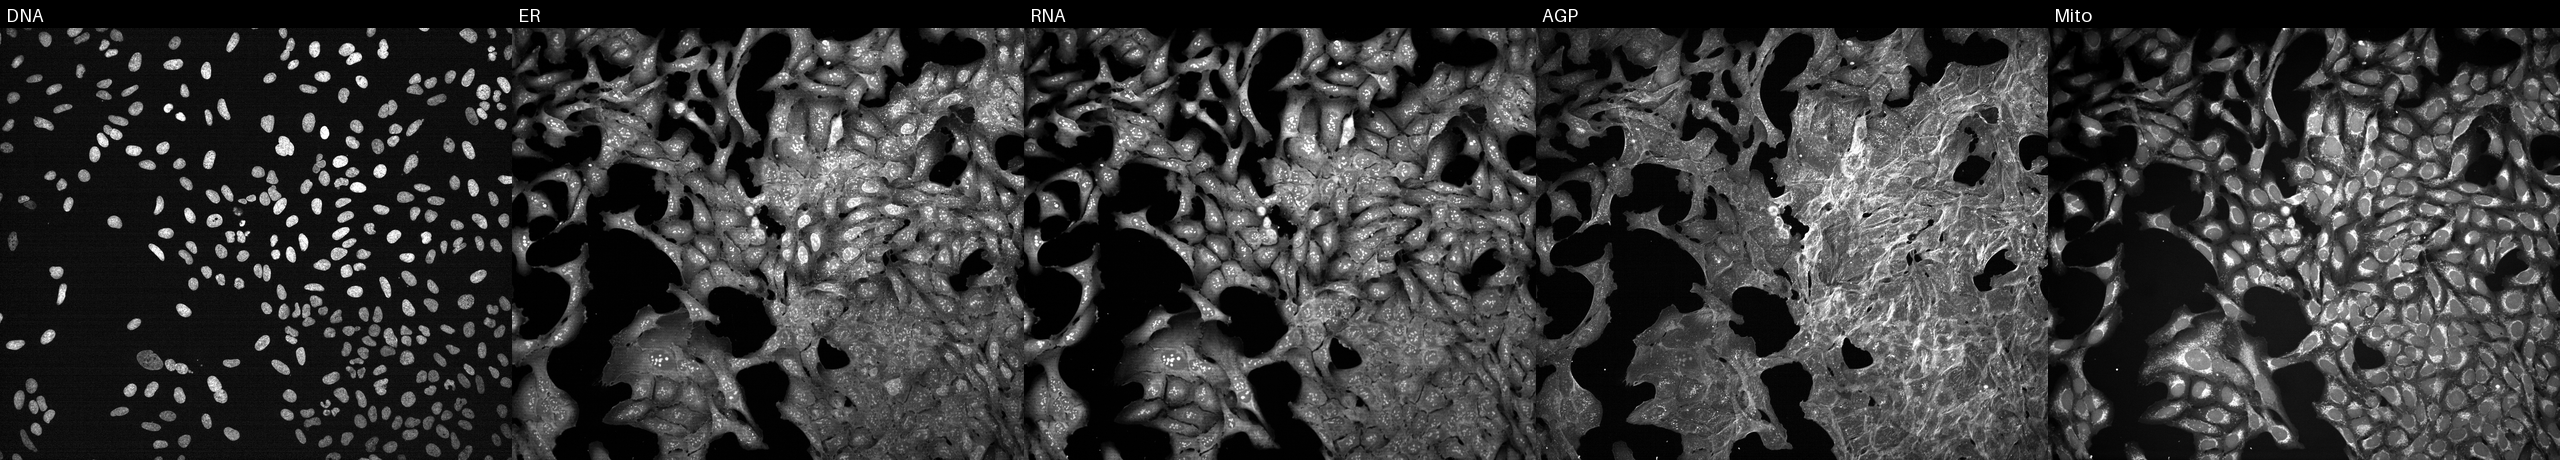
JUMP Cell Painting — TARGET2 plate. U2OS cells exposed to a small-molecule compound (JUMP id JCP2022_035351). Panels show, left to right, Hoechst 33342, concanavalin A, SYTO 14, phalloidin and WGA, MitoTracker. Source 7, plate CP3-SC1-25, well N15.